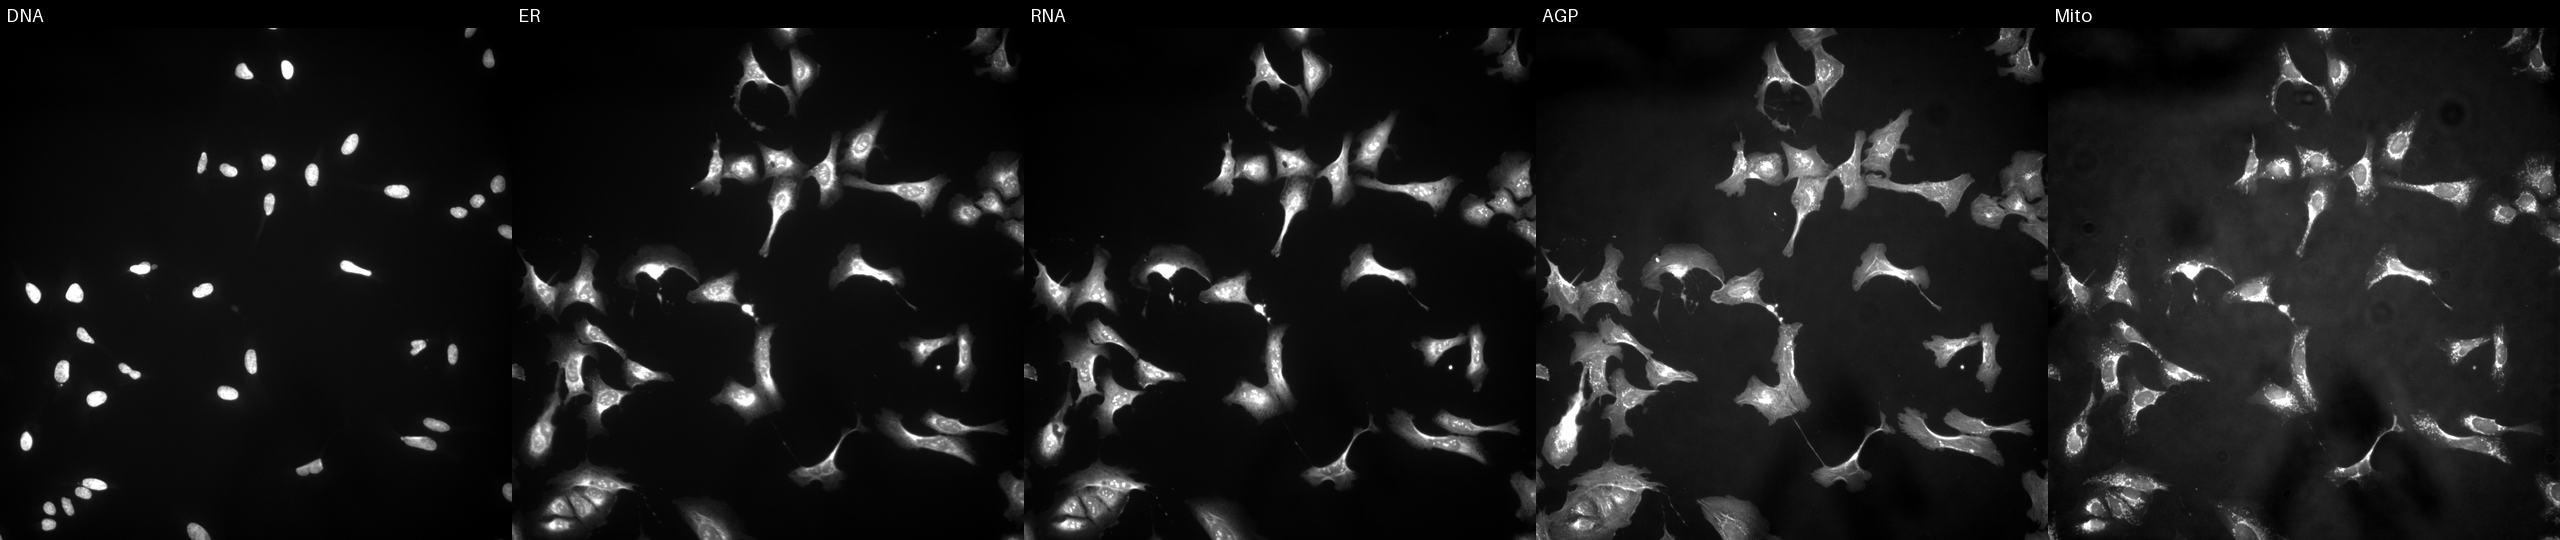
This image strip shows the five Cell Painting channels for a single field of U2OS cells with INHBA overexpressed (ORF) (JUMP id JCP2022_900816). The five panels, left to right, show Hoechst 33342, concanavalin A, SYTO 14, phalloidin and WGA, MitoTracker. Source 4, plate BR00123506, well O14.